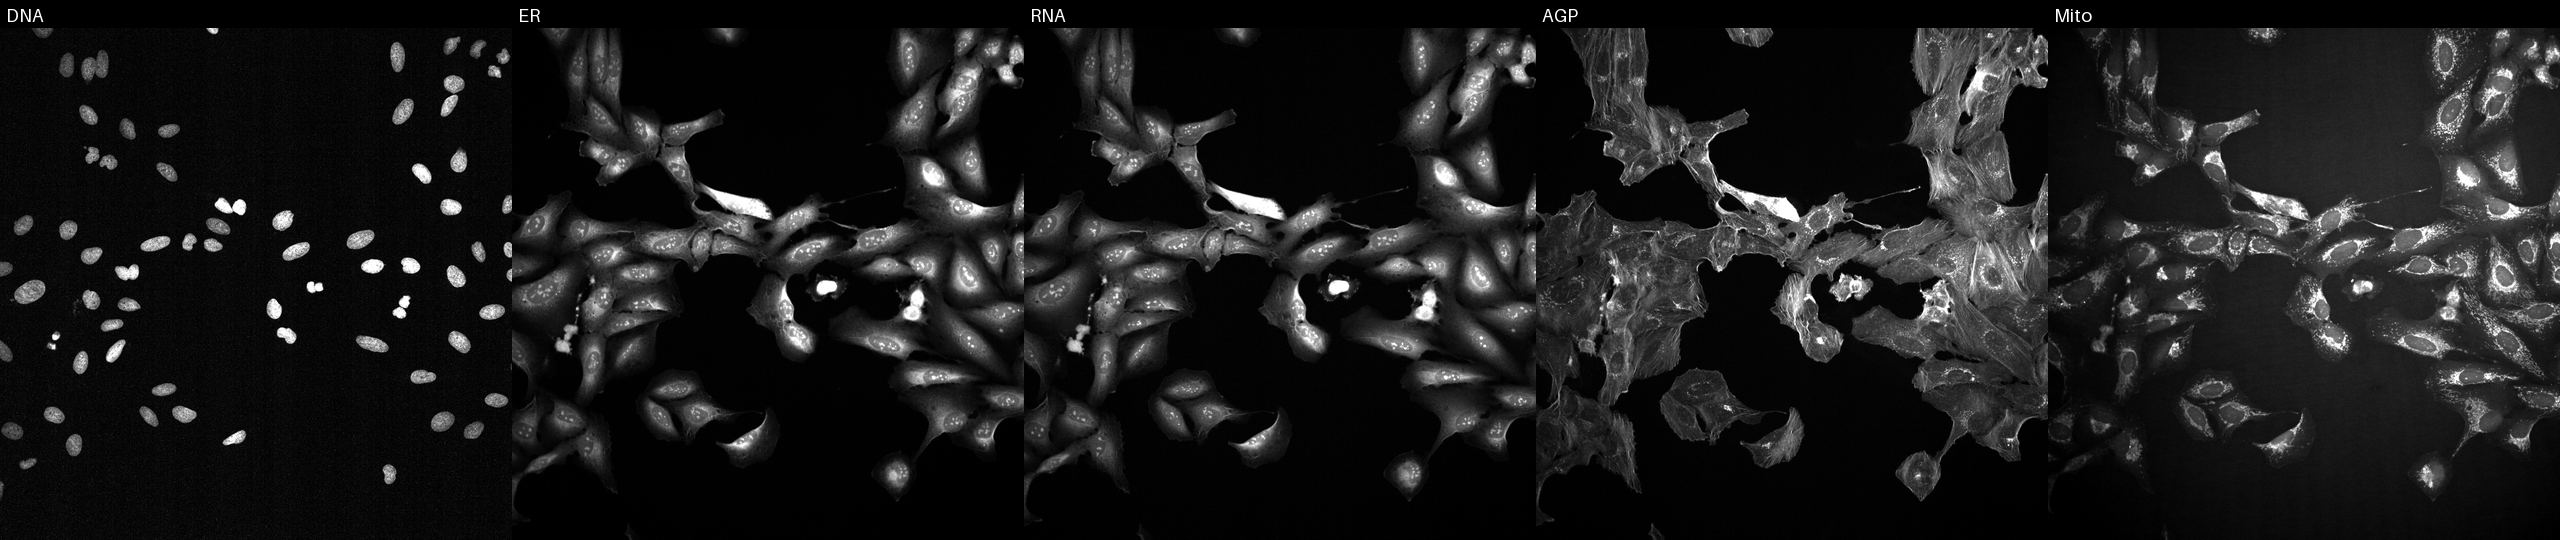
High-content fluorescence microscopy (Cell Painting). Cell line: U2OS. Perturbation: perturbed with a small-molecule compound (InChIKey IPSSXIMJJXSJQB-UHFFFAOYSA-N) (JUMP id JCP2022_036614). Panels show, left to right, Hoechst 33342, concanavalin A, SYTO 14, phalloidin and WGA, MitoTracker.